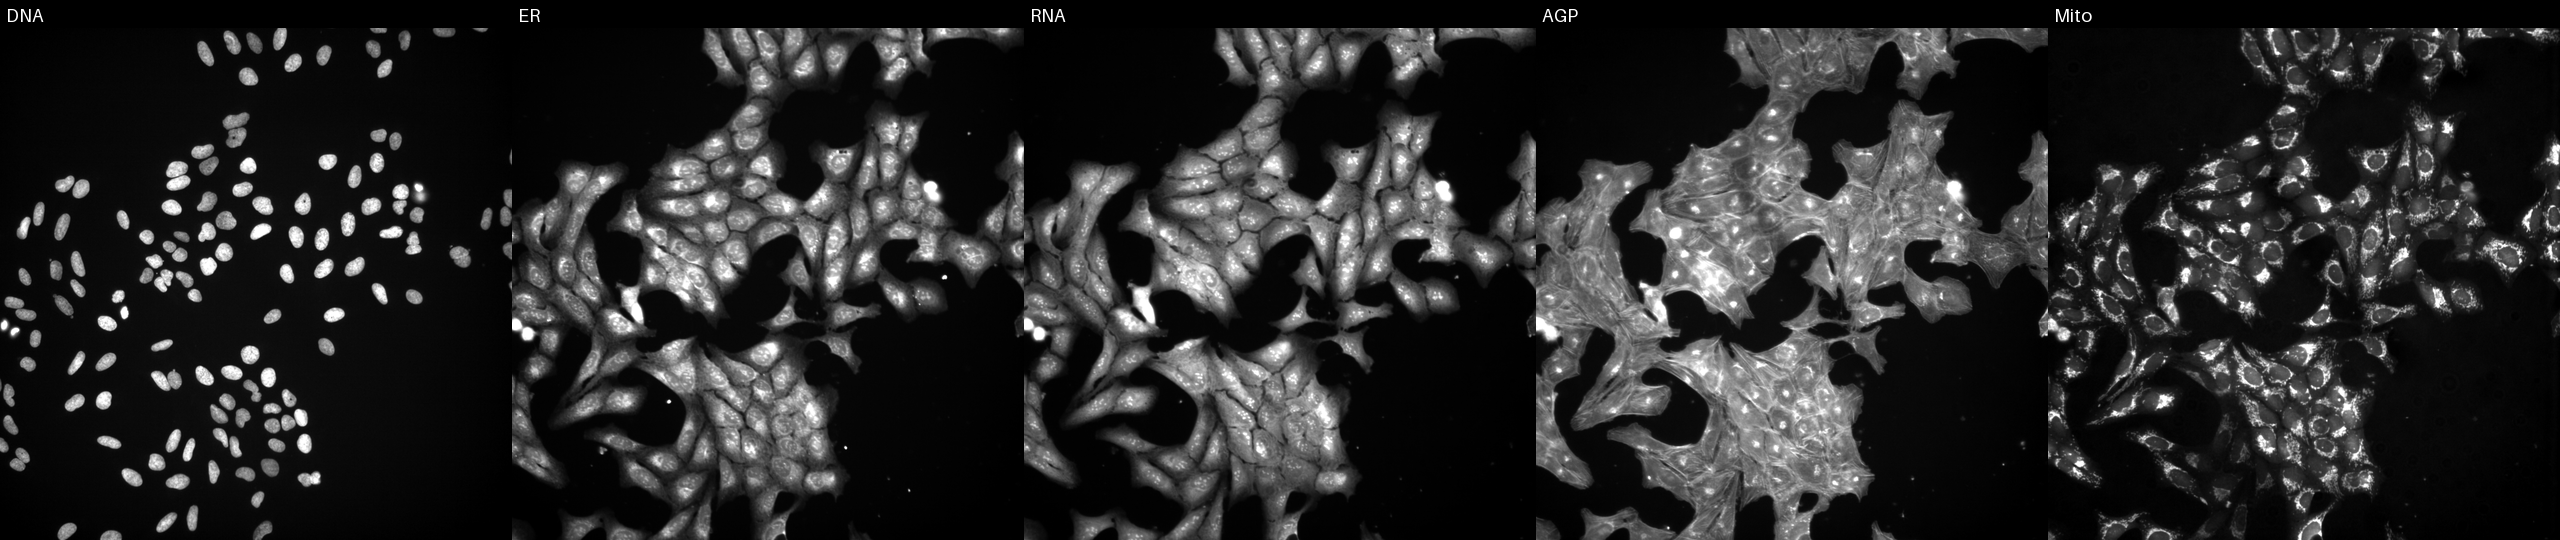
High-content fluorescence microscopy (Cell Painting). Cell line: U2OS. Perturbation: exposed to a small-molecule compound [SMILES: CNC1C(=O)NC2Cc3ccc(cc3)Oc3cc4cc(c3OC3OC(C(=O)O)C(O)C(O)C3NC(=O)CCCCCCCCC(C)C)Oc3ccc(cc3Cl)C(O)c3[nH]c(O)c(c5ccc(O)c(c5)c5c(OC6OC(CO)C(O)C(O)C6O)cc(O)cc5c(=C(O)NCCCN(C)C)[nH]c3O)NC(=O)C4NC(=O)C(NC2=O)c2cc(cc(O)c2Cl)Oc2cc1ccc2O]. From left to right: DNA, ER, RNA, AGP, and Mito.